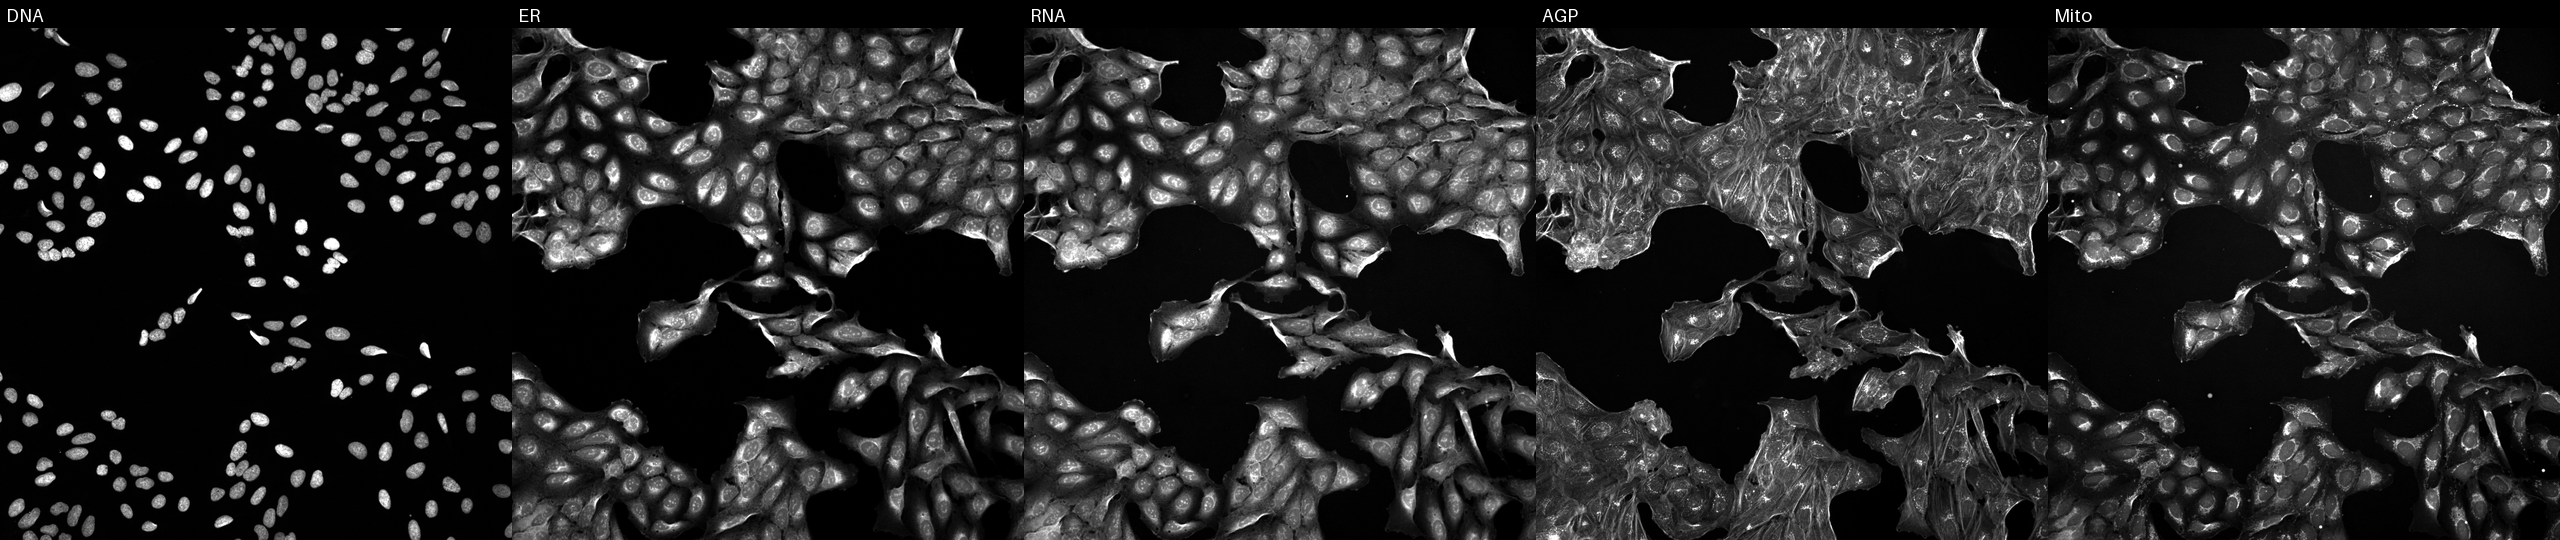
Five-channel Cell Painting image of U2OS cells exposed to DMSO alone as a negative control (JUMP id JCP2022_033924). Panels show, left to right, DNA, ER, RNA, AGP, and Mito.